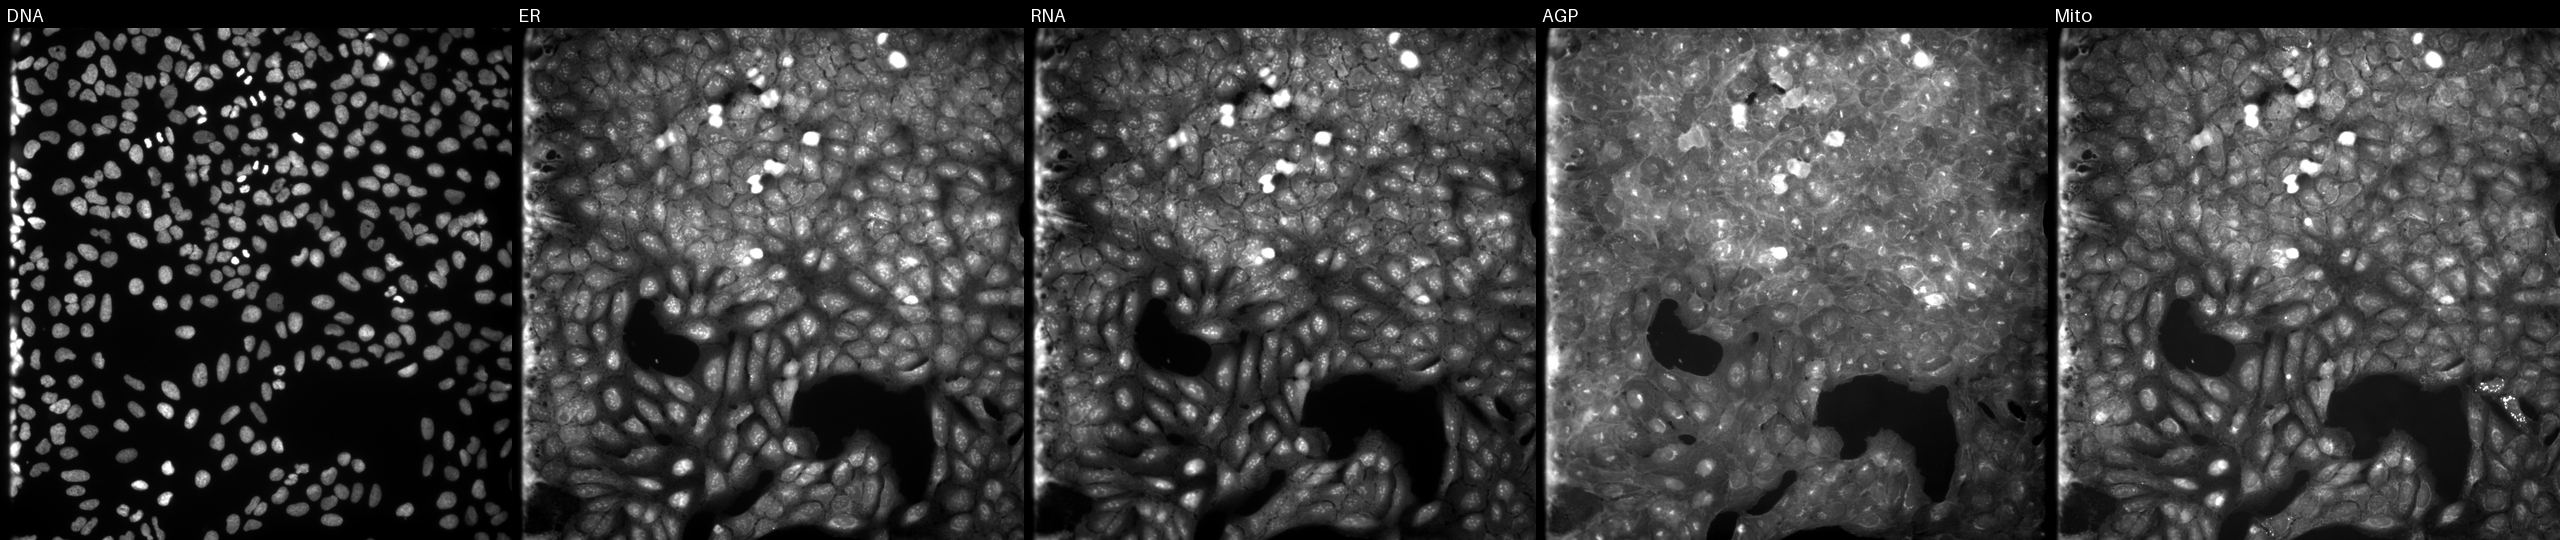
JUMP Cell Painting — COMPOUND plate. U2OS cells treated with a small-molecule compound (InChIKey RLRSQHVMOUFPPU-UHFFFAOYSA-N). From left to right: DNA (nuclei); ER (endoplasmic reticulum); RNA (nucleoli and cytoplasmic RNA); AGP (actin cytoskeleton, Golgi, and plasma membrane); Mito (mitochondria).